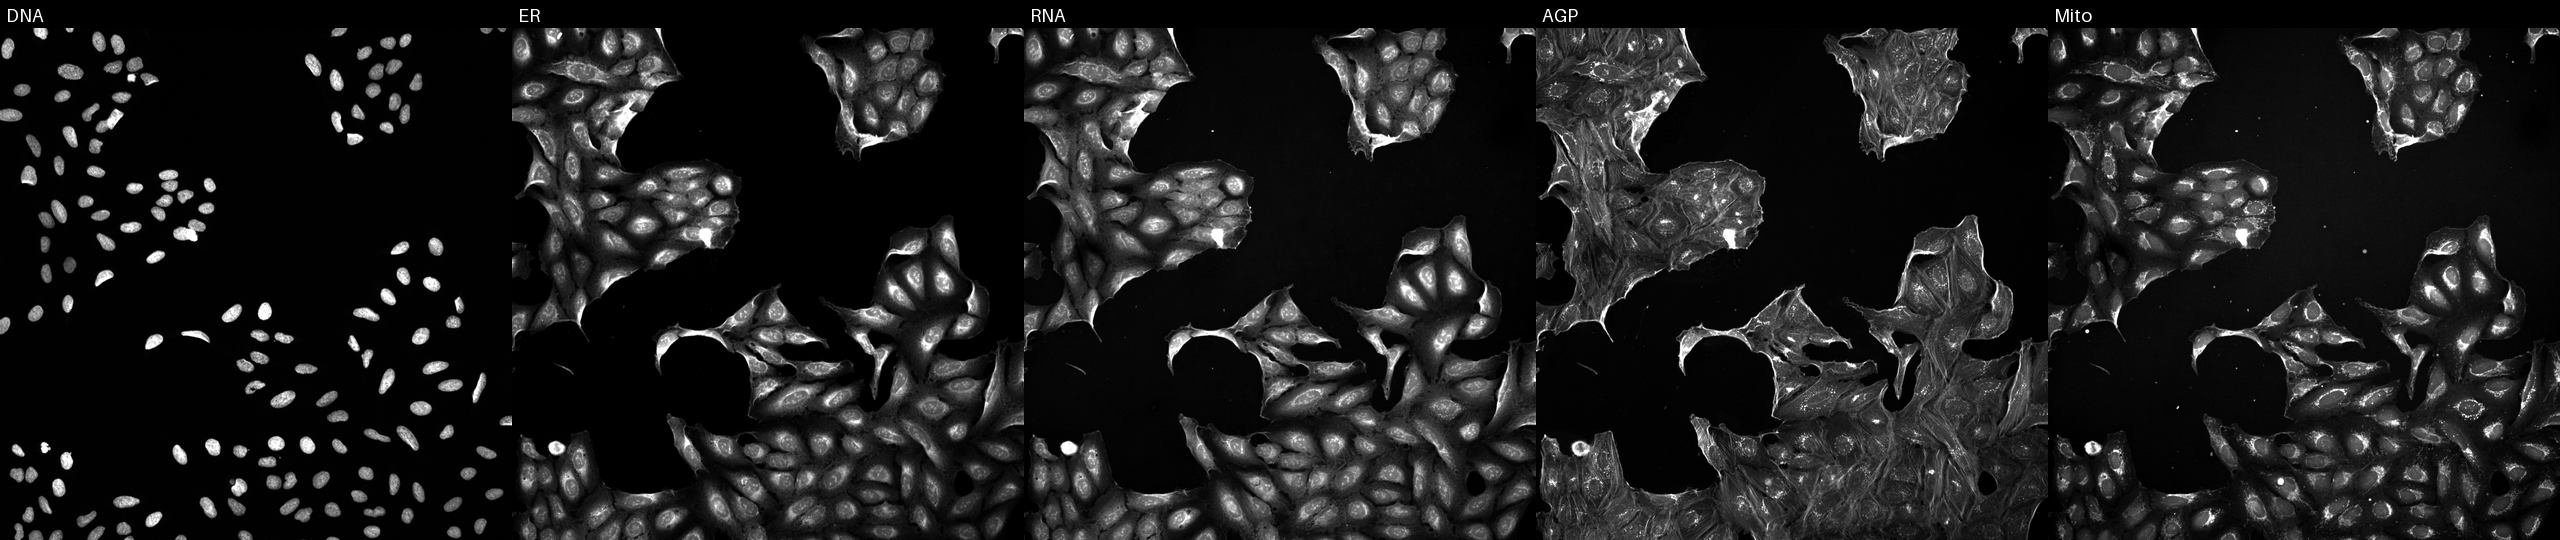
Panels show, left to right, Hoechst 33342, concanavalin A, SYTO 14, phalloidin and WGA, MitoTracker. U2OS osteosarcoma cells exposed to a small-molecule compound (InChIKey KBPLFHHGFOOTCA-UHFFFAOYSA-N). Cell Painting assay, JUMP-CP dataset.